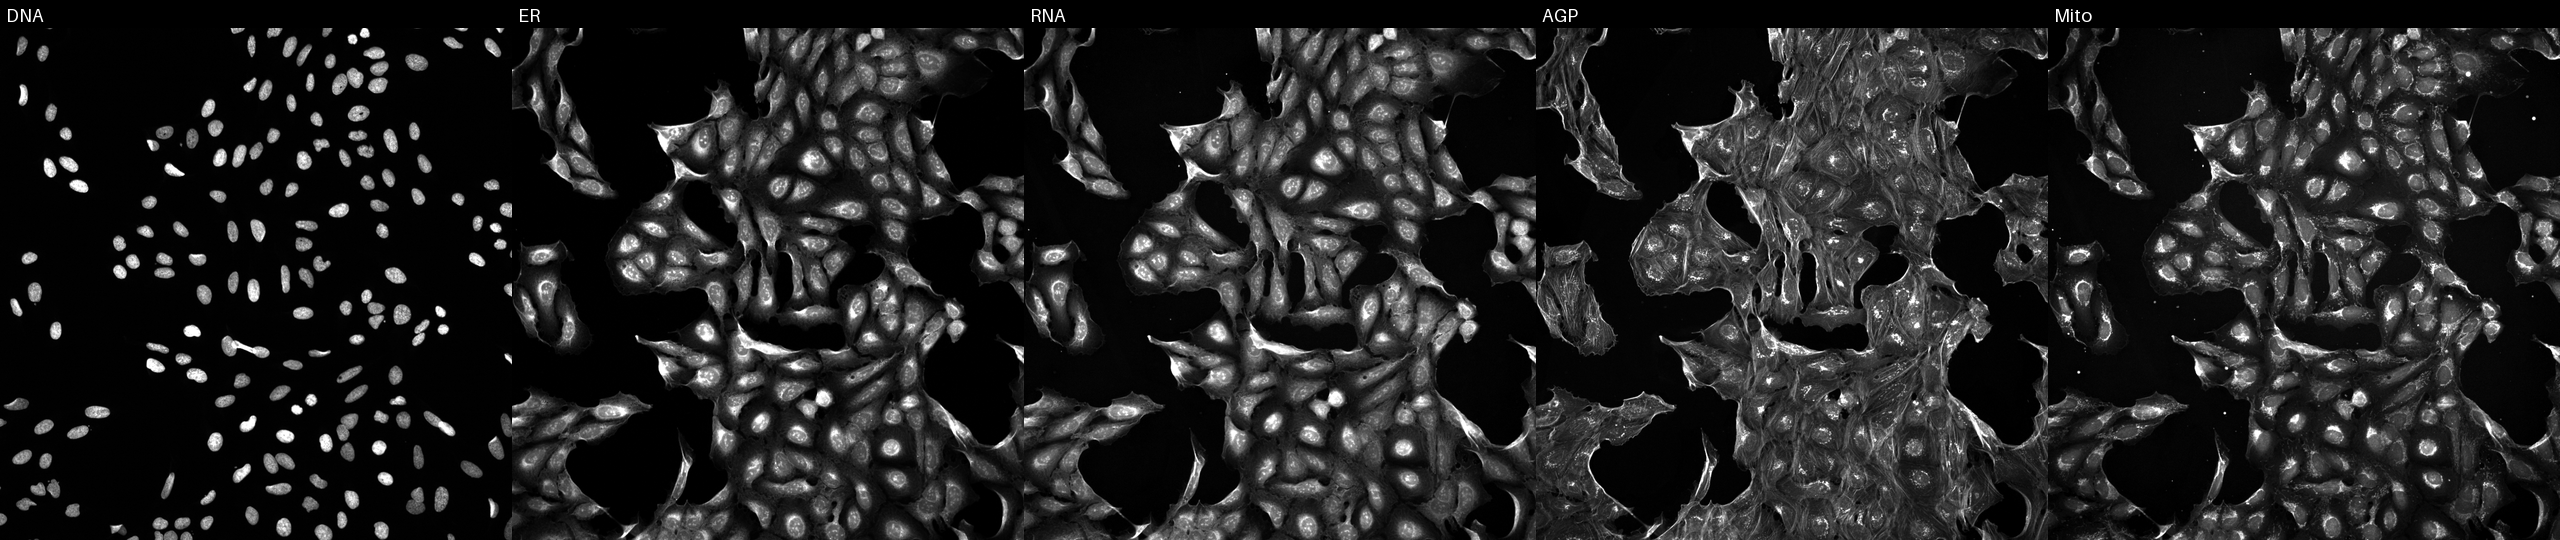
U2OS cells, Cell Painting assay, perturbed with a small-molecule compound (InChIKey GUUGZPSUOTWOMD-UHFFFAOYSA-N) [SMILES: Oc1ccc(C(O)O)[nH]1]. Panels show, left to right, Hoechst 33342, concanavalin A, SYTO 14, phalloidin and WGA, MitoTracker. Each panel is percentile-stretched 16-bit fluorescence. Source 5, plate ACPJUM032, well A06.